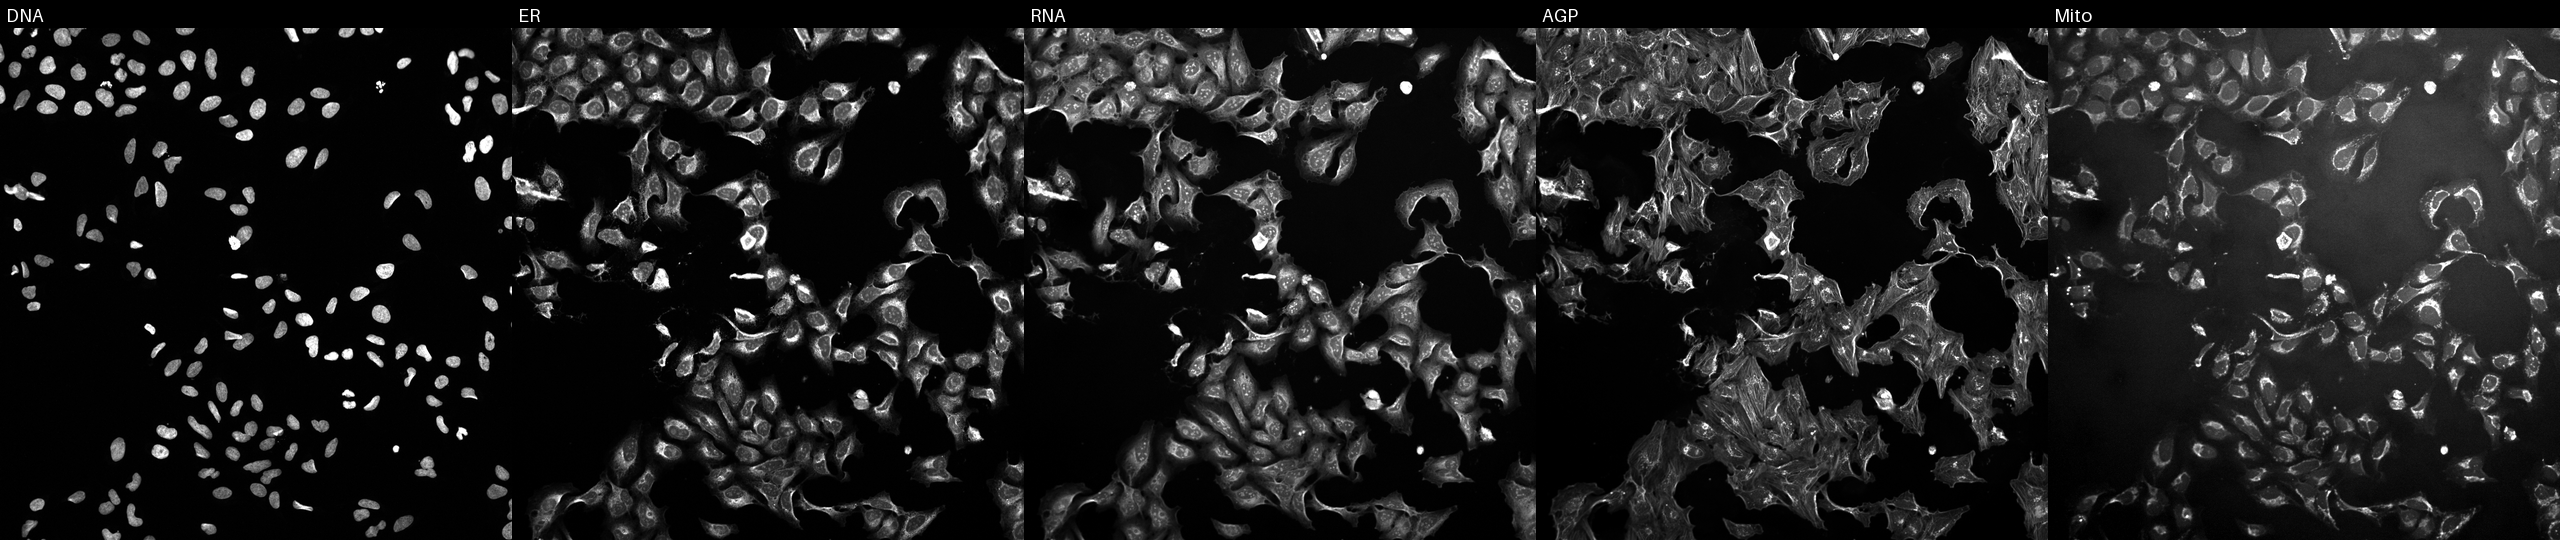
Channels (left→right): DNA, ER, RNA, AGP, and Mito. U2OS osteosarcoma cells exposed to the positive-control compound NVS-PAK1-1 (JUMP id JCP2022_064022). Cell Painting assay, JUMP-CP dataset.